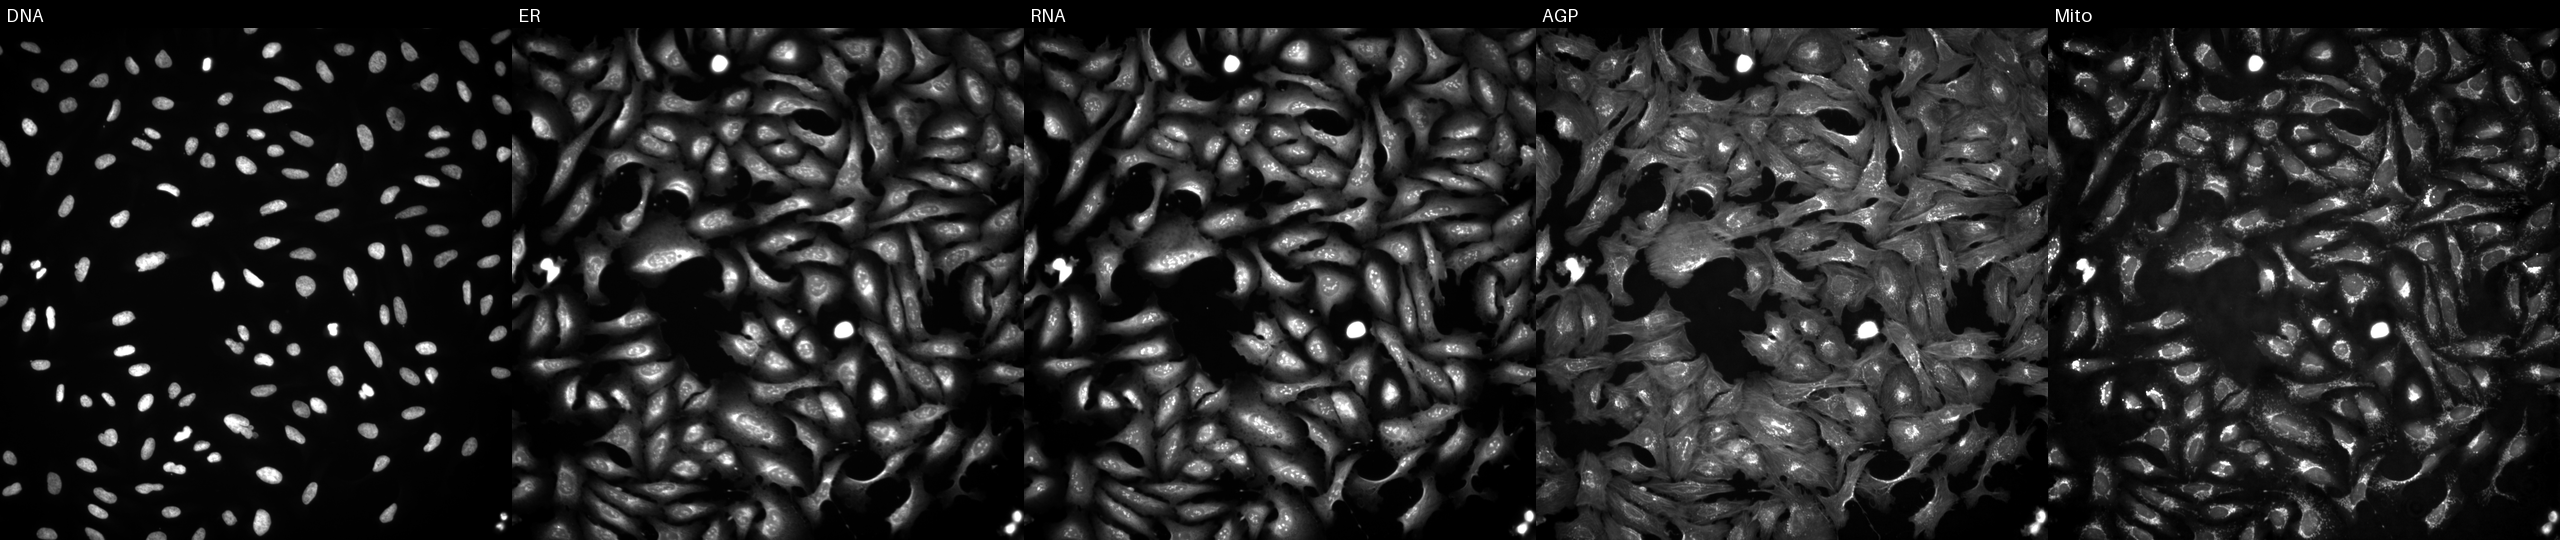
Five-channel Cell Painting image of U2OS cells with CMPK1 overexpressed (ORF). From left to right: Hoechst 33342, concanavalin A, SYTO 14, phalloidin and WGA, MitoTracker.